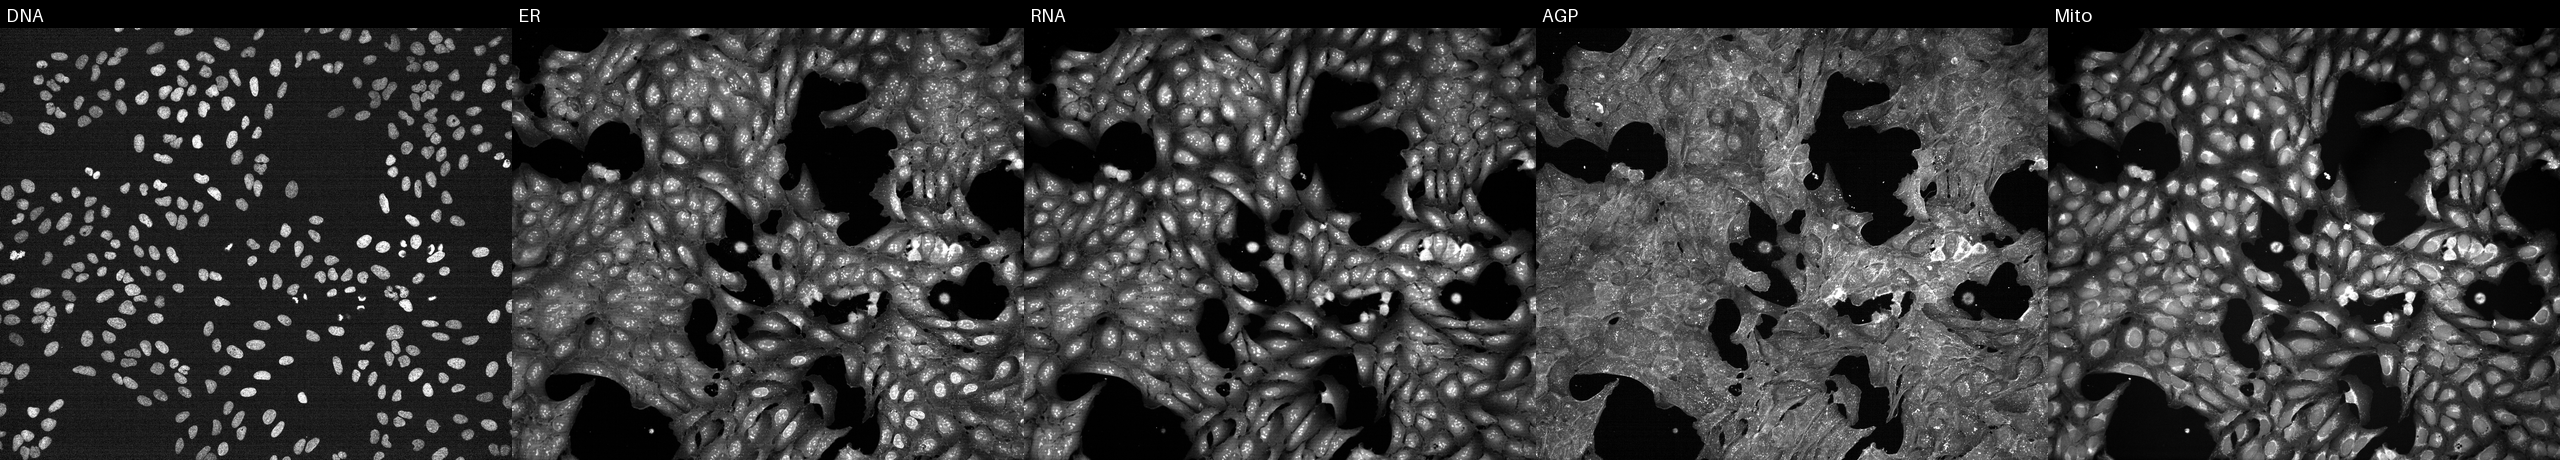
U2OS cells, Cell Painting assay, treated with DMSO vehicle only (negative control) (JUMP id JCP2022_033924). Channels (left→right): DNA (nuclei); ER (endoplasmic reticulum); RNA (nucleoli and cytoplasmic RNA); AGP (actin cytoskeleton, Golgi, and plasma membrane); Mito (mitochondria). Each panel is percentile-stretched 16-bit fluorescence. Source 7, plate CP1-SC1-25, well N07.